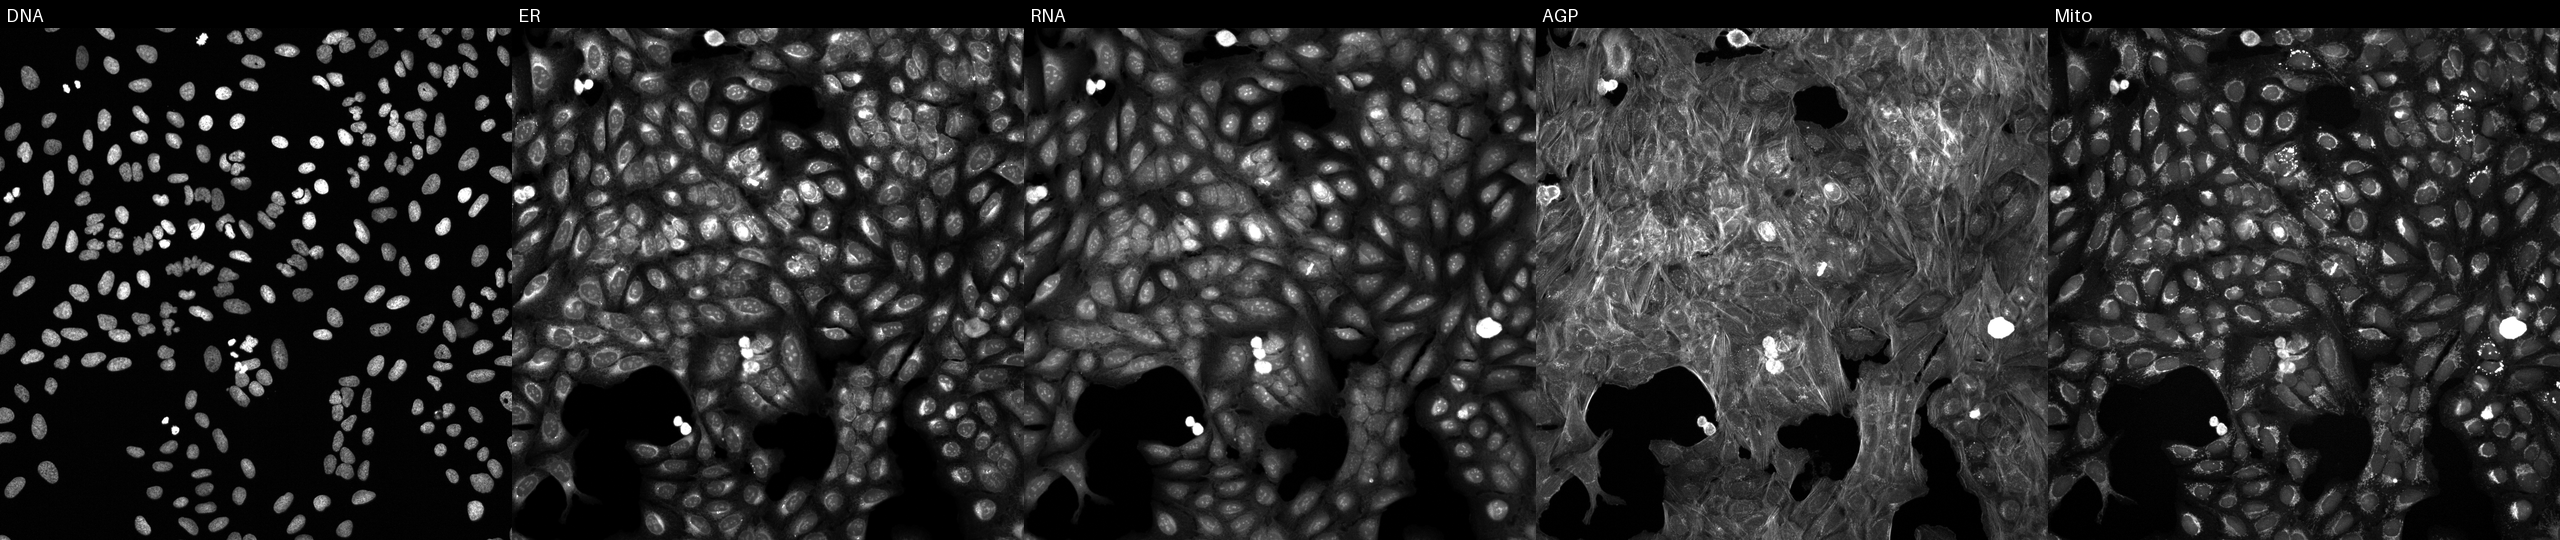
U2OS cells, Cell Painting assay, exposed to a small-molecule compound [SMILES: Cc1cc(C)cc(C(=O)N(C)C(Cc2ccc(-c3ccccc3)cc2)C(=O)NC(Cc2c[nH]c3ccccc23)C(=O)O)c1] (JUMP id JCP2022_092464). From left to right: Hoechst 33342, concanavalin A, SYTO 14, phalloidin and WGA, MitoTracker. Each panel is percentile-stretched 16-bit fluorescence.